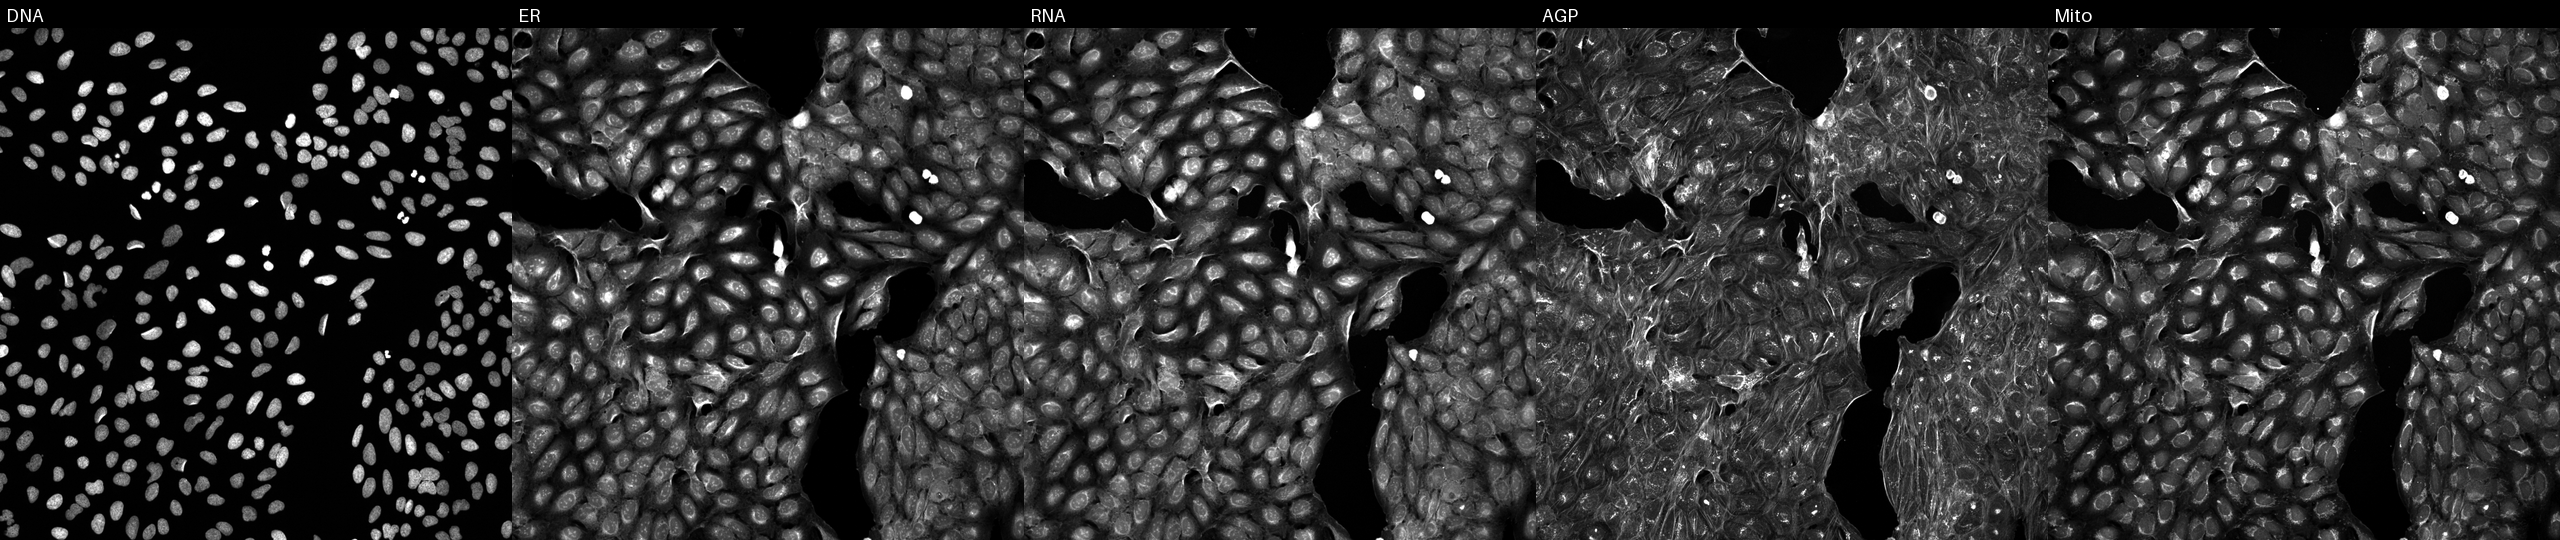
Five-channel Cell Painting image of U2OS cells treated with a small-molecule compound (InChIKey MPIIWVZAOVVYBE-UHFFFAOYSA-N) [SMILES: CC(=O)Nc1c[nH]nc1C1CCCN(C(=O)CCc2cc(C)cc(C)c2)C1] (JUMP id JCP2022_055658). From left to right: DNA, ER, RNA, AGP, and Mito.